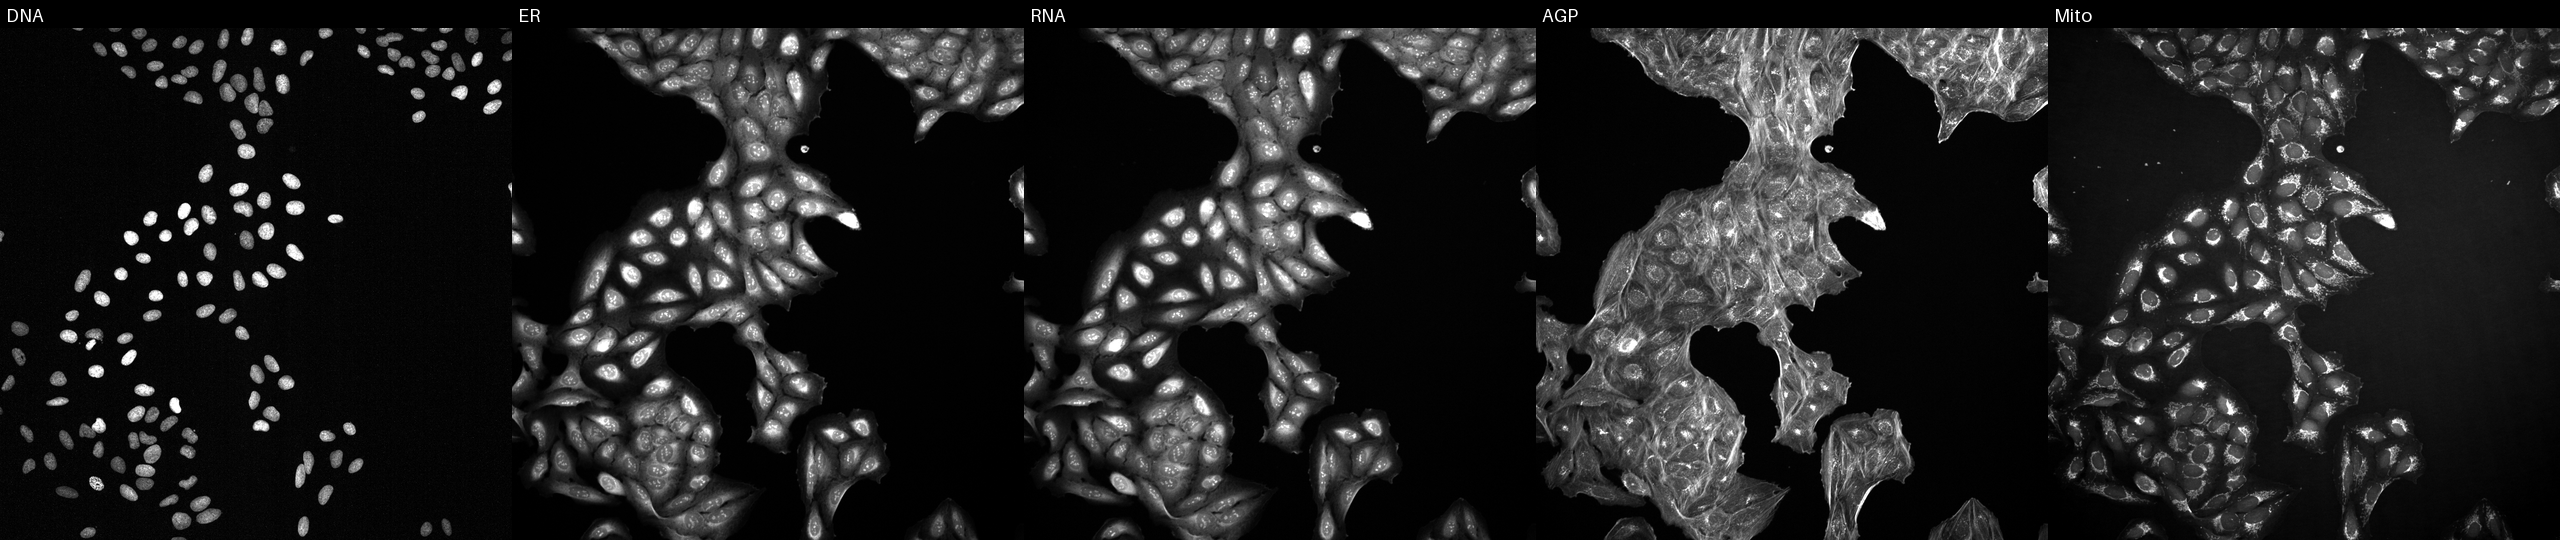
Channels (left→right): DNA (nuclei); ER (endoplasmic reticulum); RNA (nucleoli and cytoplasmic RNA); AGP (actin cytoskeleton, Golgi, and plasma membrane); Mito (mitochondria). U2OS osteosarcoma cells treated with DMSO vehicle only (negative control). Cell Painting assay, JUMP-CP dataset. Source 2, plate 1053600674, well D18.